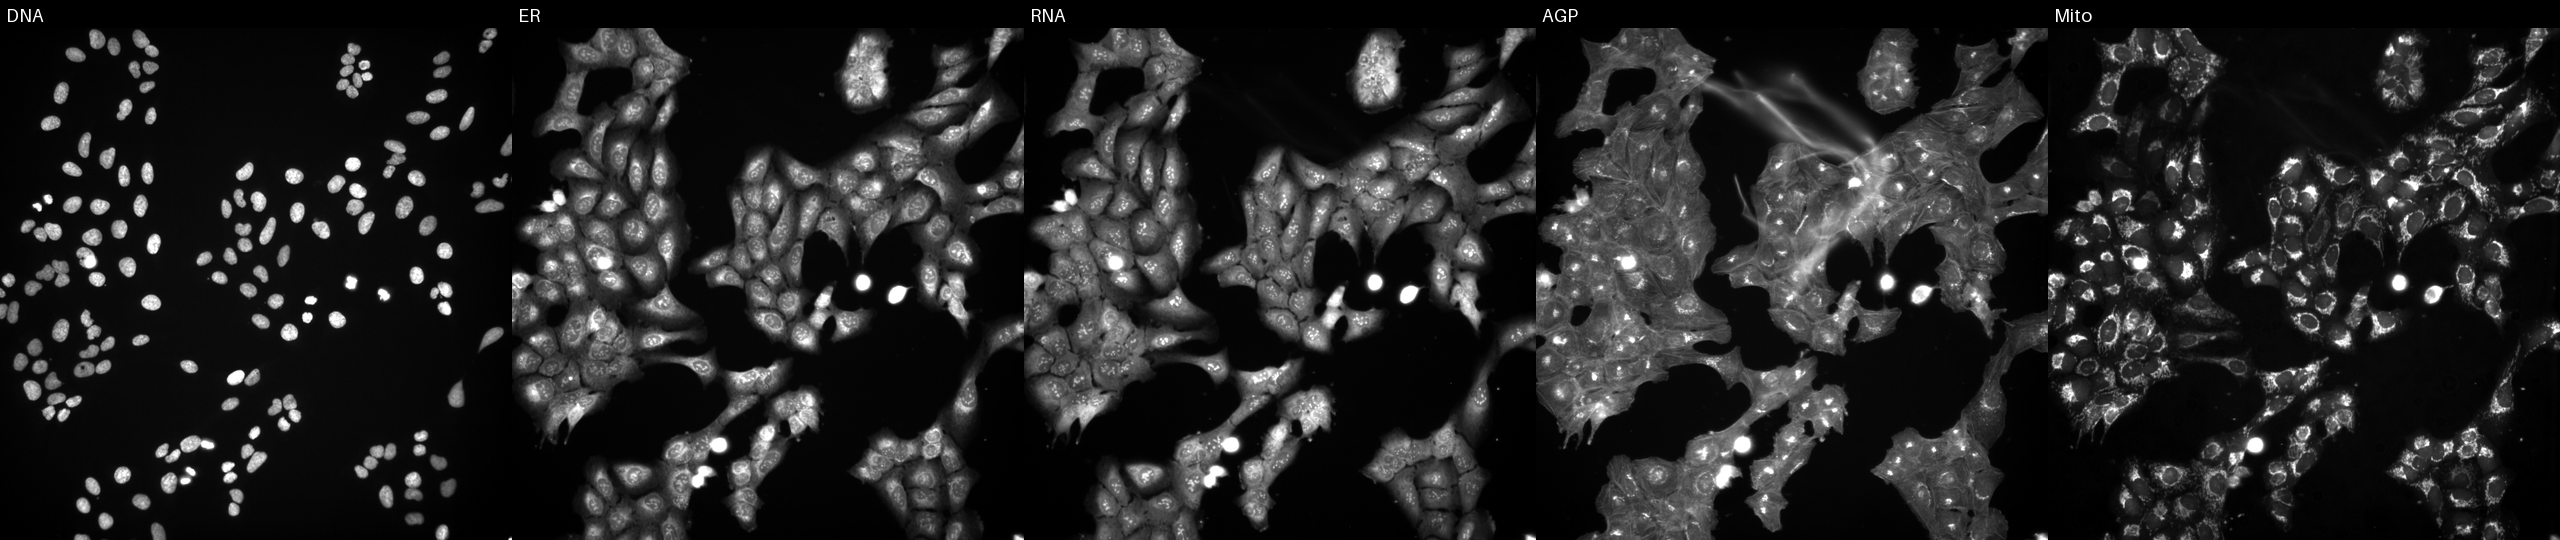
High-content fluorescence microscopy (Cell Painting). Cell line: U2OS. Perturbation: perturbed with a small-molecule compound (InChIKey VJFMXWCHMBOXGQ-UHFFFAOYSA-N) [SMILES: Cc1noc(C)c1COC(=O)CCOc1ccccc1]. From left to right: DNA, ER, RNA, AGP, and Mito.